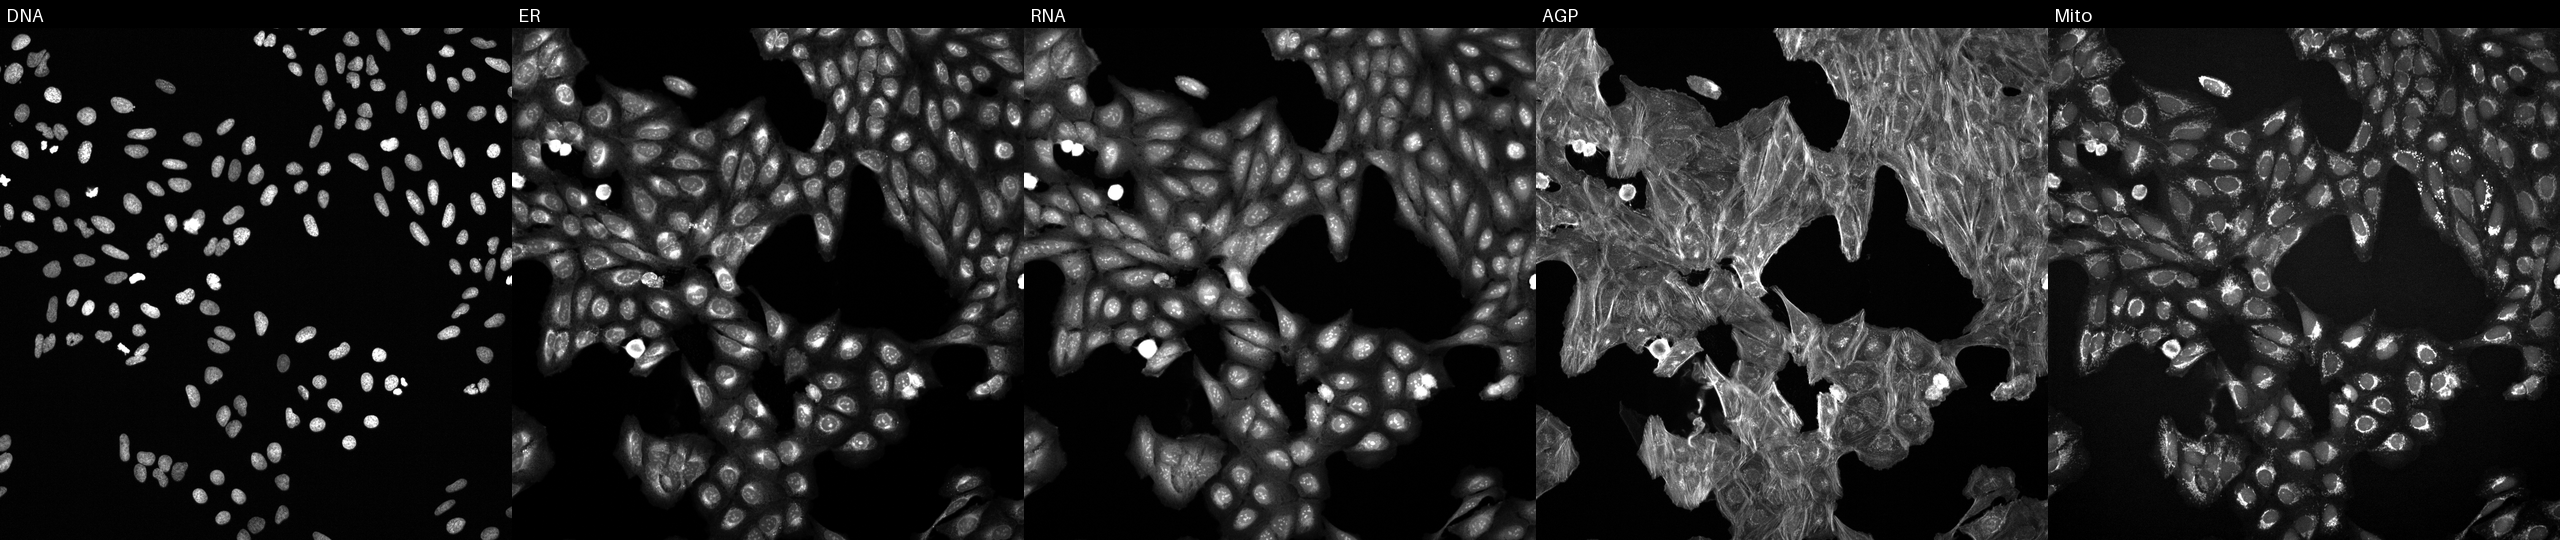
Five-channel Cell Painting image of U2OS cells exposed to a small-molecule compound (InChIKey GYYRMJMXXLJZAB-UHFFFAOYSA-N) [SMILES: CC(C)Oc1ccc(Cc2ccc(NC3=NCCN3)cc2)cc1]. The five panels, left to right, show DNA, ER, RNA, AGP, and Mito. Source 6, plate 110000293081, well E16.